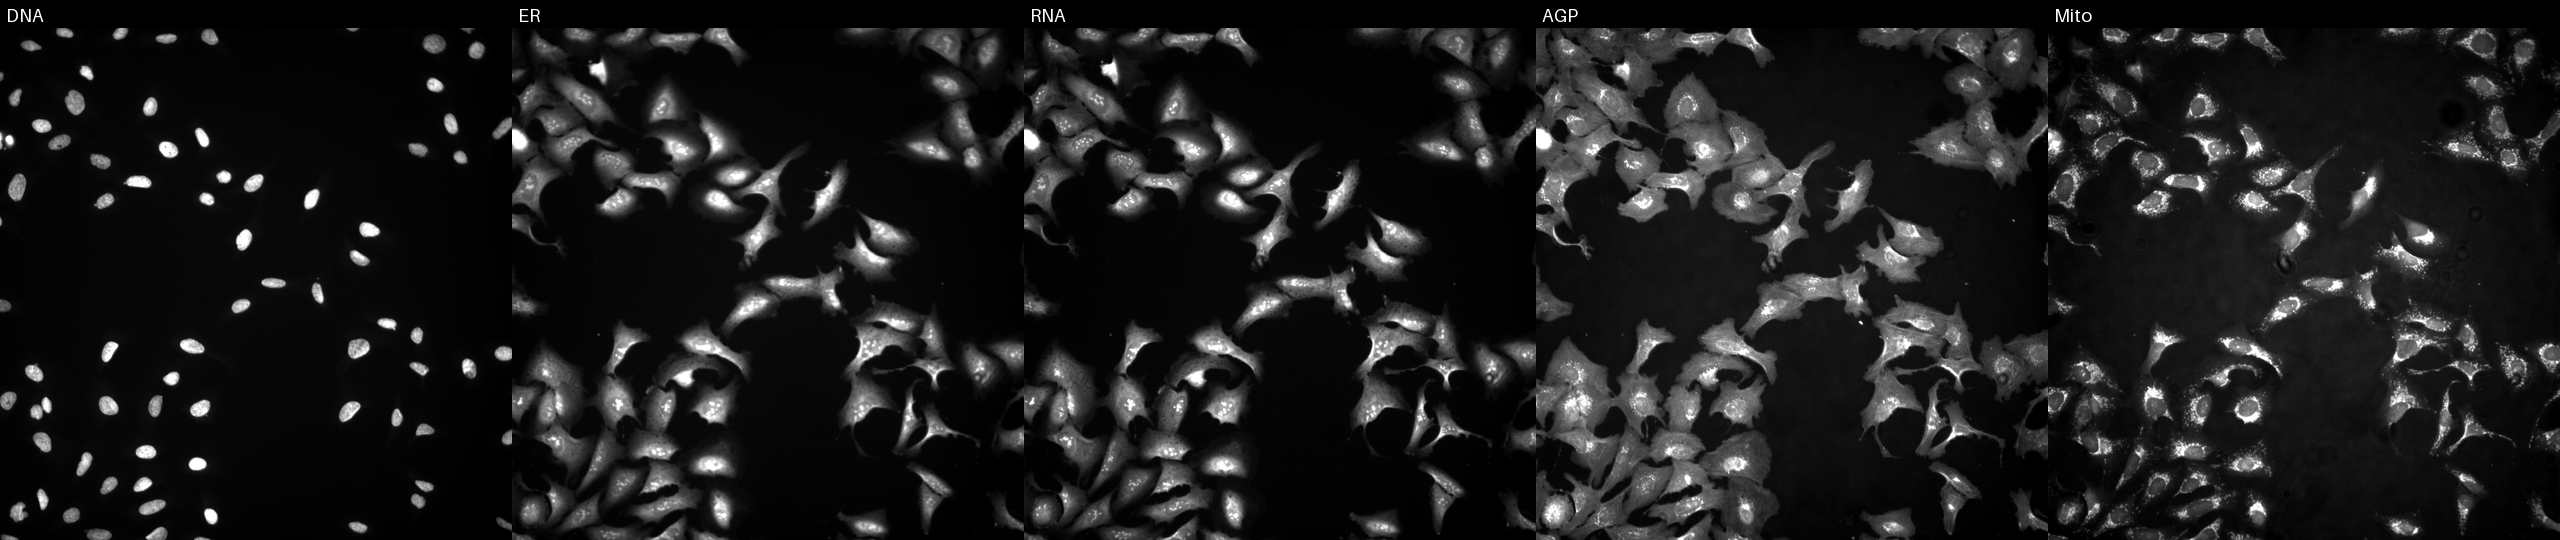
Five-channel Cell Painting image of U2OS cells transduced with an ORF construct for PHF13. Channels (left→right): DNA, ER, RNA, AGP, and Mito.